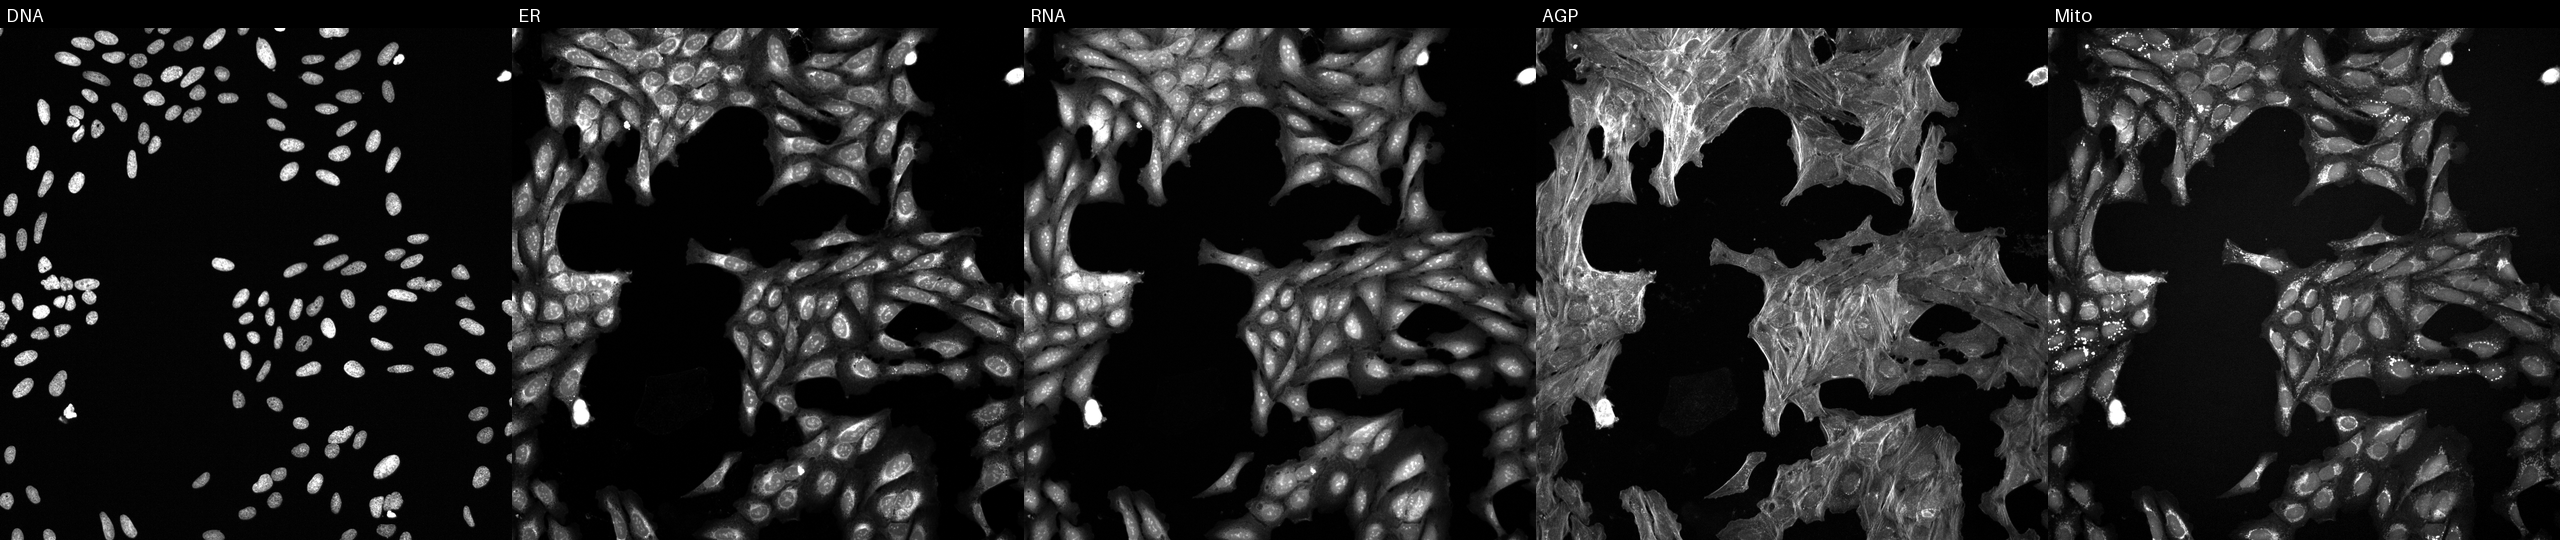
JUMP Cell Painting — TARGET2 plate. U2OS cells treated with a small-molecule compound (InChIKey XFILPEOLDIKJHX-UHFFFAOYSA-N) [SMILES: CNC(=O)C(Cc1ccccc1)NC(=O)C(CC(C)C)C(CSc1cccs1)C(O)=NO] (JUMP id JCP2022_103291). From left to right: DNA, ER, RNA, AGP, and Mito.